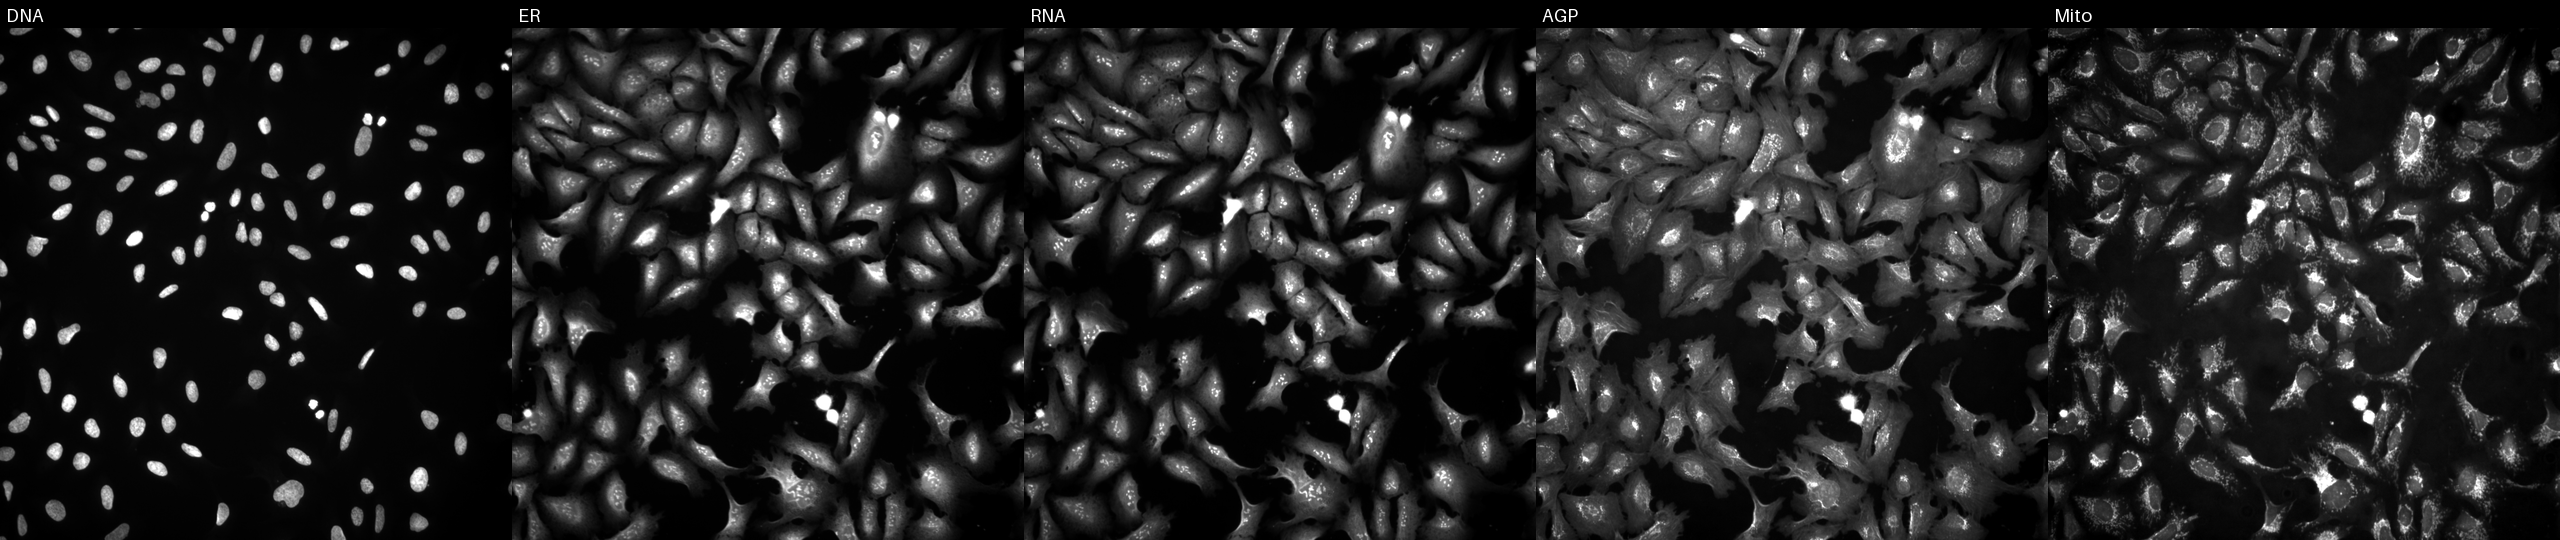
U2OS cells, Cell Painting assay, transduced with an ORF construct for OLFM1. Channels (left→right): DNA, ER, RNA, AGP, and Mito. Each panel is percentile-stretched 16-bit fluorescence.